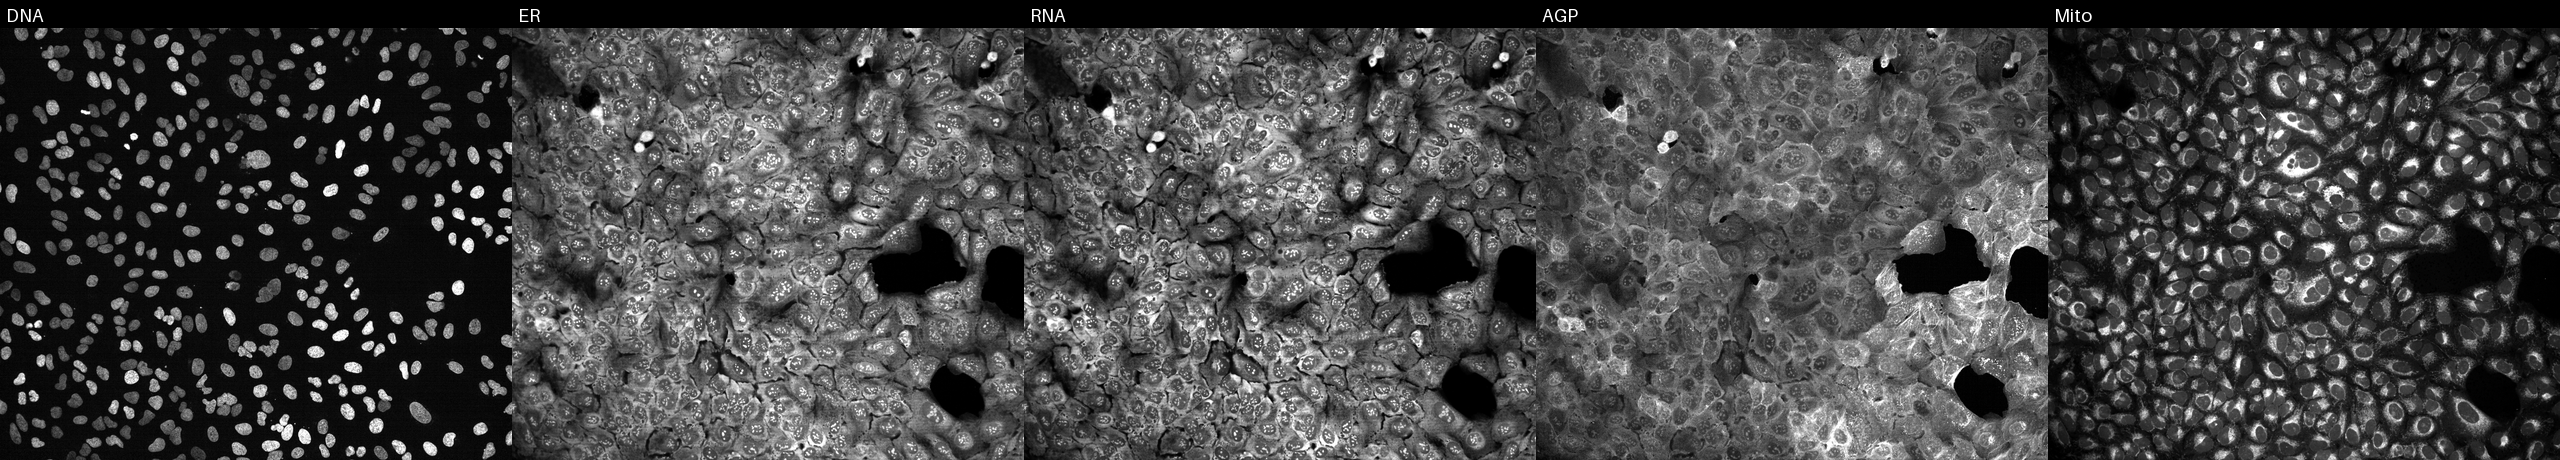
High-content fluorescence microscopy (Cell Painting). Cell line: U2OS. Perturbation: with CES1 knocked out by CRISPR. Channels (left→right): DNA (nuclei); ER (endoplasmic reticulum); RNA (nucleoli and cytoplasmic RNA); AGP (actin cytoskeleton, Golgi, and plasma membrane); Mito (mitochondria).